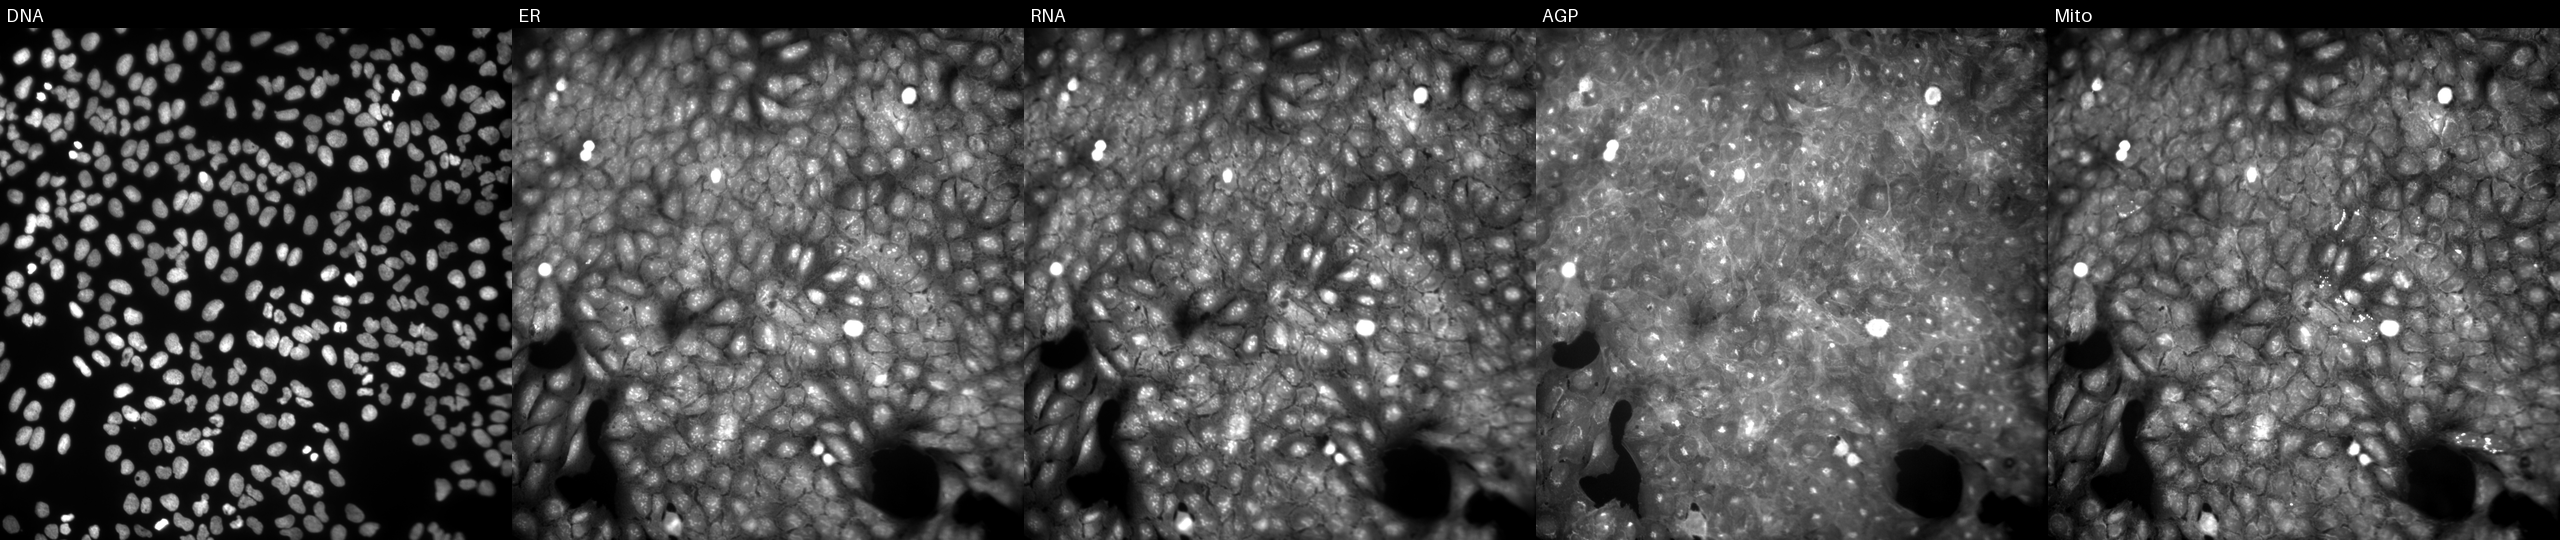
Five-channel Cell Painting image of U2OS cells perturbed with a small-molecule compound. Panels show, left to right, DNA, ER, RNA, AGP, and Mito.